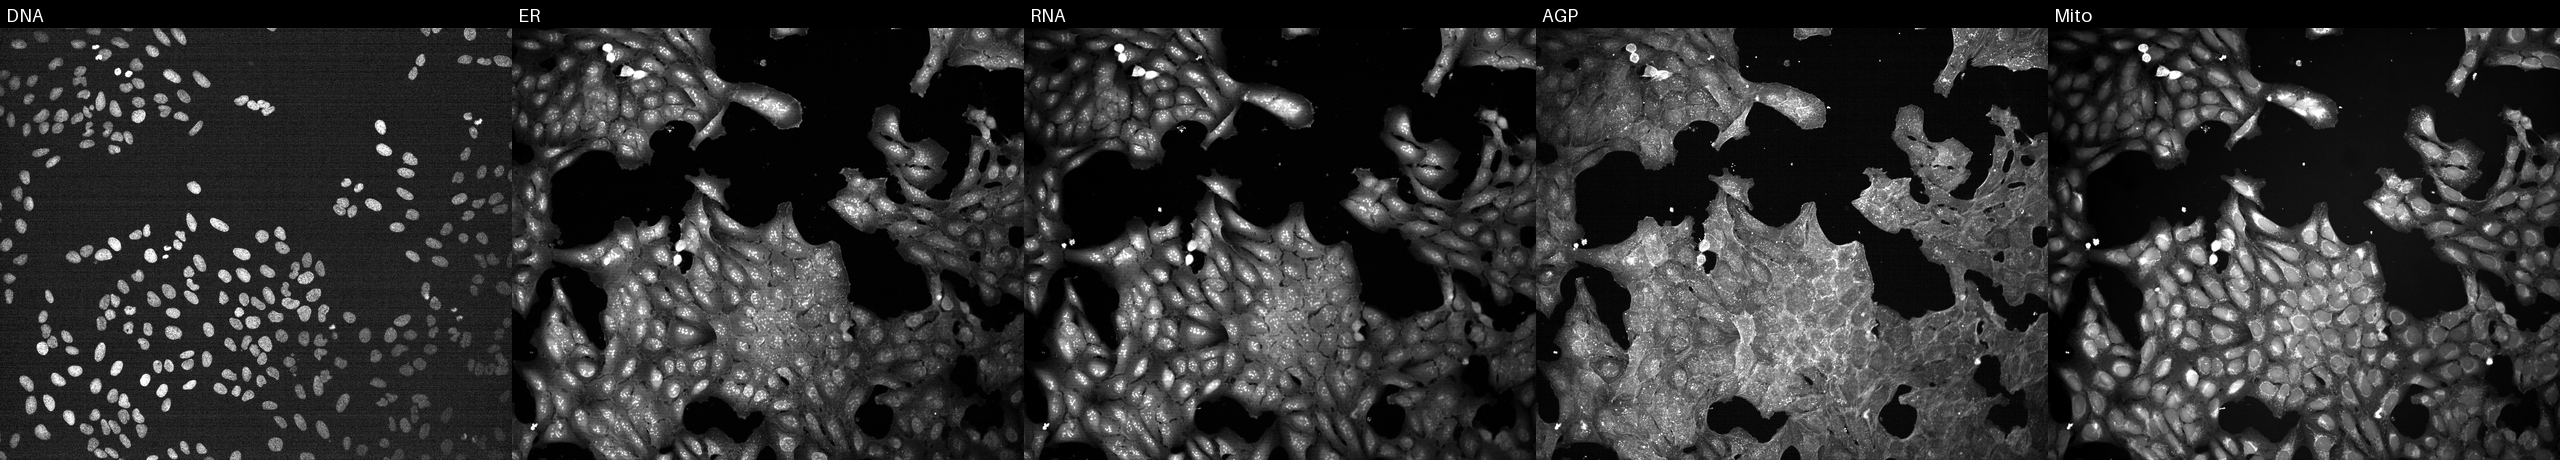
JUMP Cell Painting — TARGET2 plate. U2OS cells treated with a small-molecule compound (InChIKey JDVVGAQPNNXQDW-UHFFFAOYSA-N) (JUMP id JCP2022_039116). From left to right: Hoechst 33342, concanavalin A, SYTO 14, phalloidin and WGA, MitoTracker. Source 7, plate CP1-SC1-25, well N21.